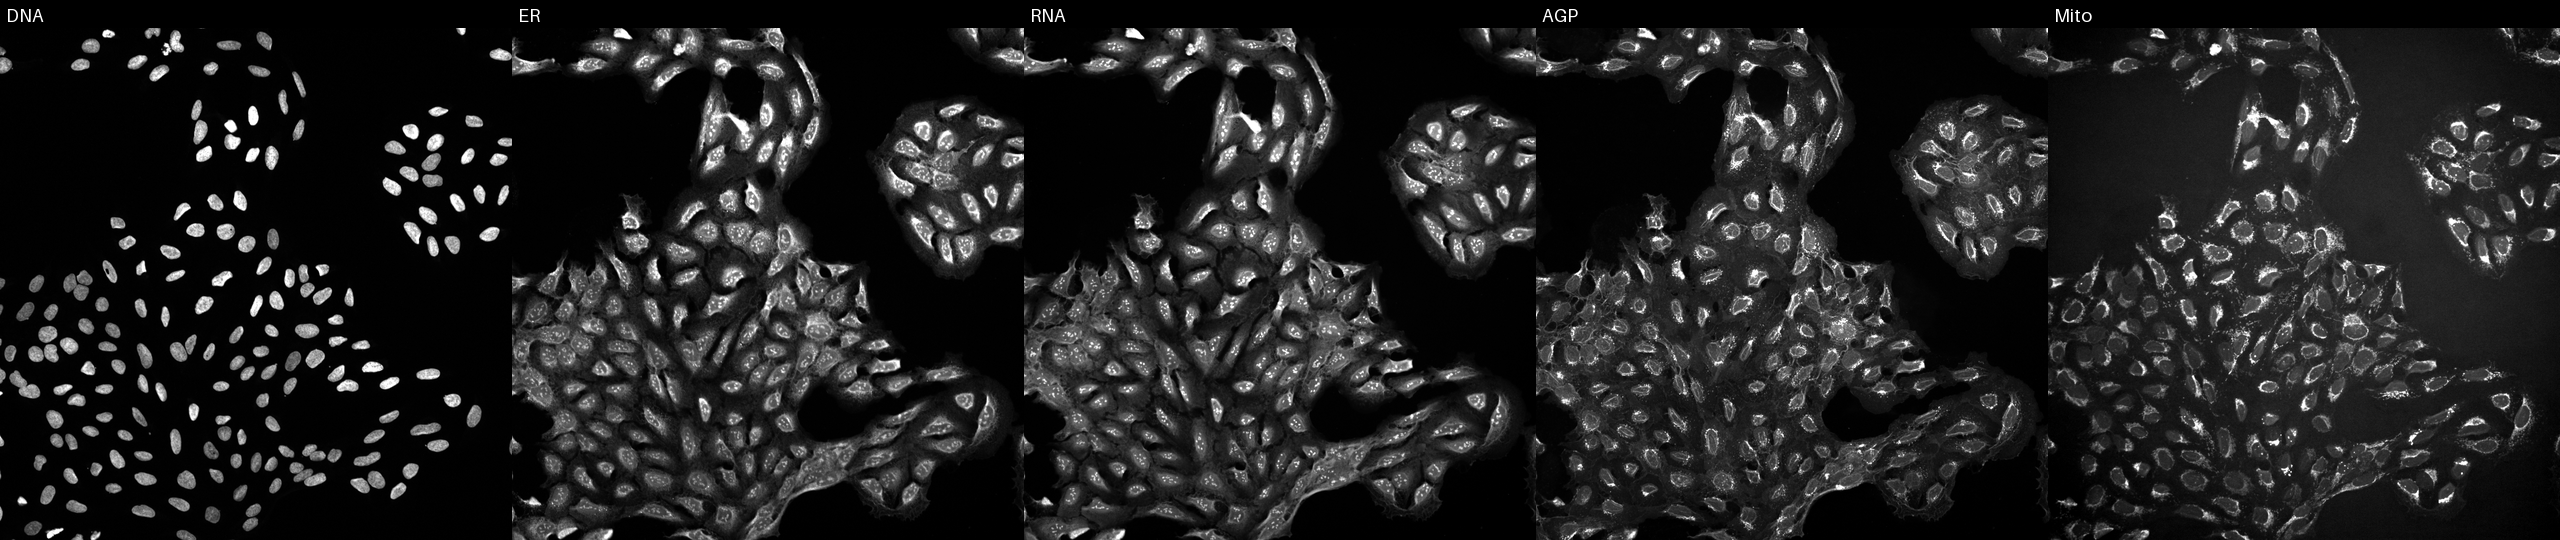
High-content fluorescence microscopy (Cell Painting). Cell line: U2OS. Perturbation: exposed to a small-molecule compound (InChIKey PWKSKIMOESPYIA-UHFFFAOYSA-N) (JUMP id JCP2022_071429). The five panels, left to right, show Hoechst 33342, concanavalin A, SYTO 14, phalloidin and WGA, MitoTracker.